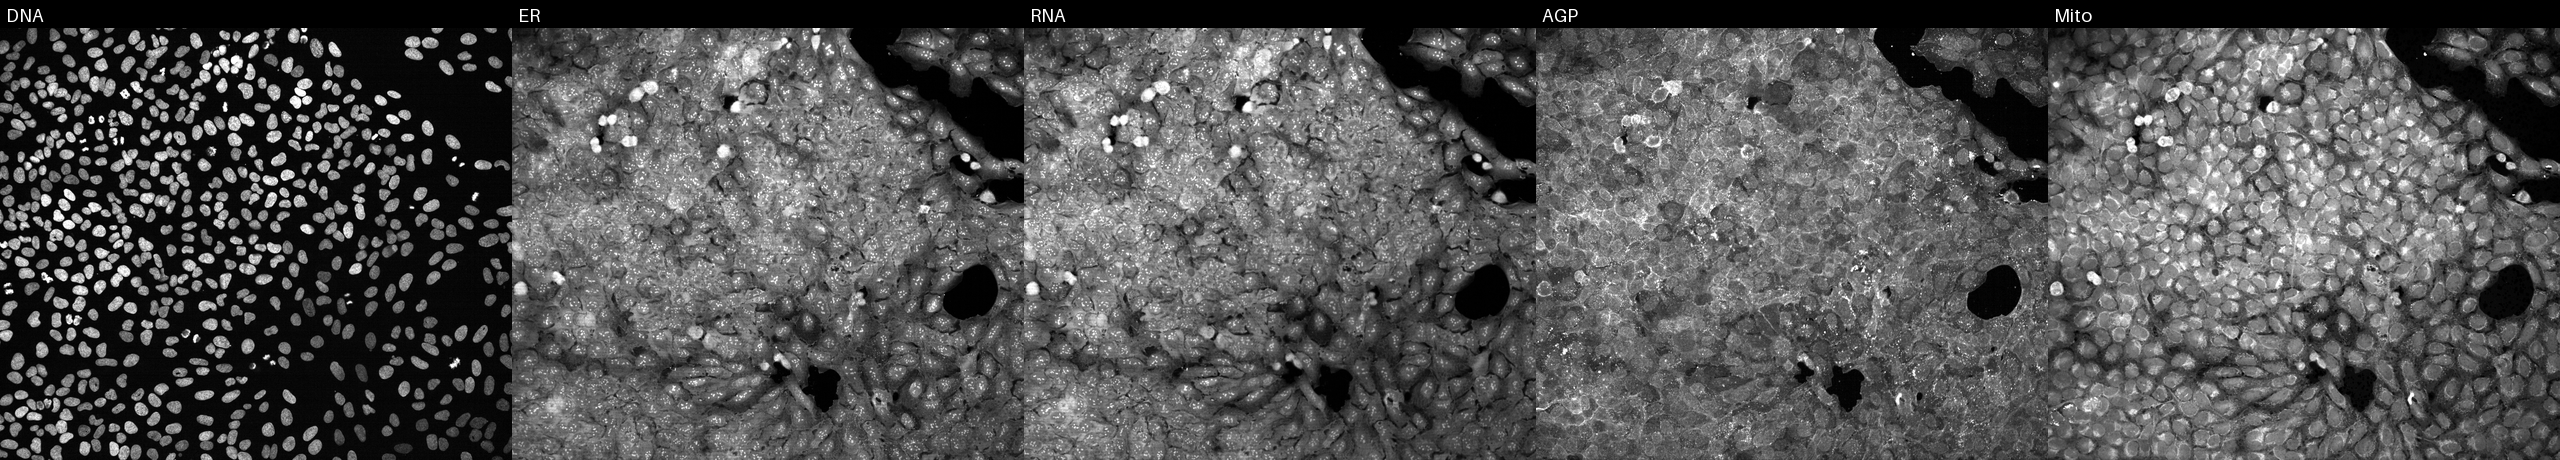
JUMP Cell Painting — CRISPR plate. U2OS cells exposed to the positive-control compound dexamethasone. From left to right: Hoechst 33342, concanavalin A, SYTO 14, phalloidin and WGA, MitoTracker.